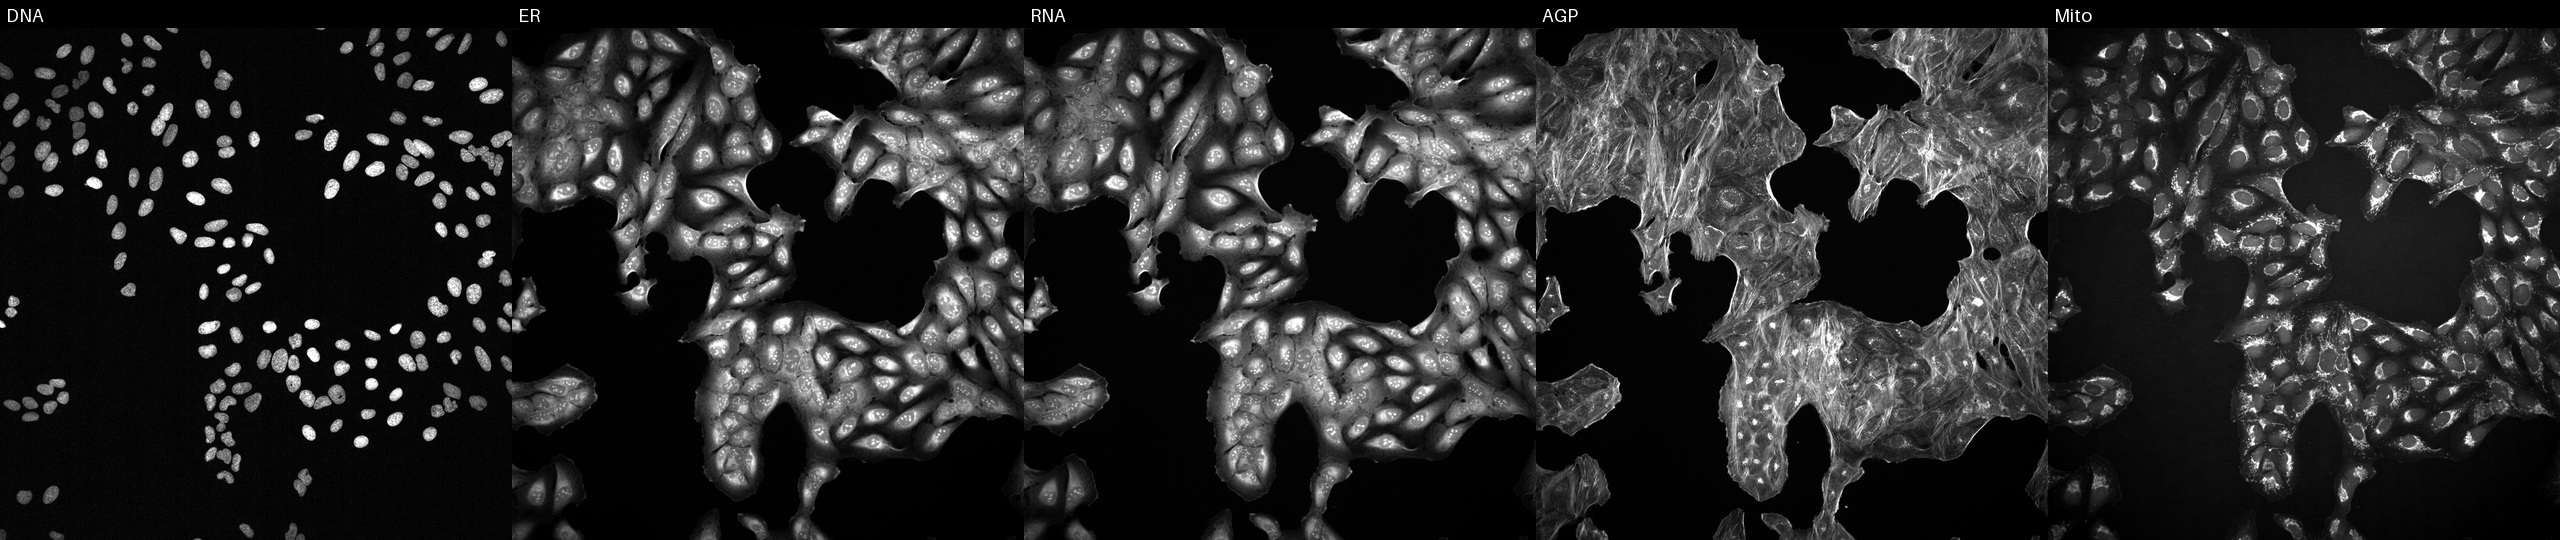
Channels (left→right): DNA (nuclei); ER (endoplasmic reticulum); RNA (nucleoli and cytoplasmic RNA); AGP (actin cytoskeleton, Golgi, and plasma membrane); Mito (mitochondria). U2OS osteosarcoma cells exposed to DMSO alone as a negative control (JUMP id JCP2022_033924). Cell Painting assay, JUMP-CP dataset.